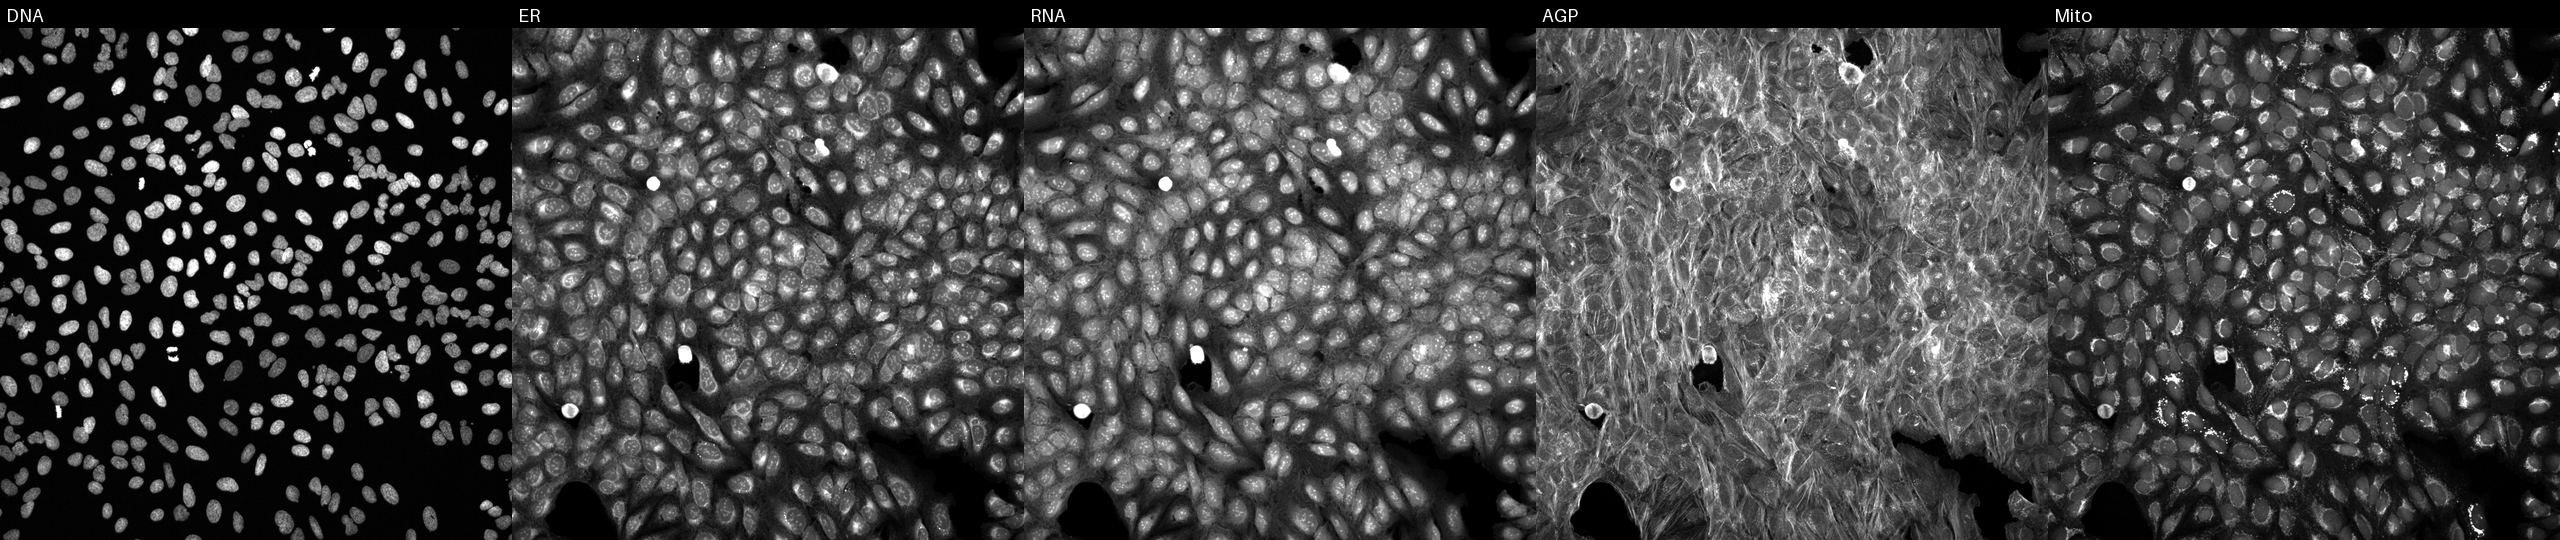
High-content fluorescence microscopy (Cell Painting). Cell line: U2OS. Perturbation: perturbed with a small-molecule compound (JUMP id JCP2022_050830). From left to right: DNA, ER, RNA, AGP, and Mito. Source 6, plate 110000294901, well F09.